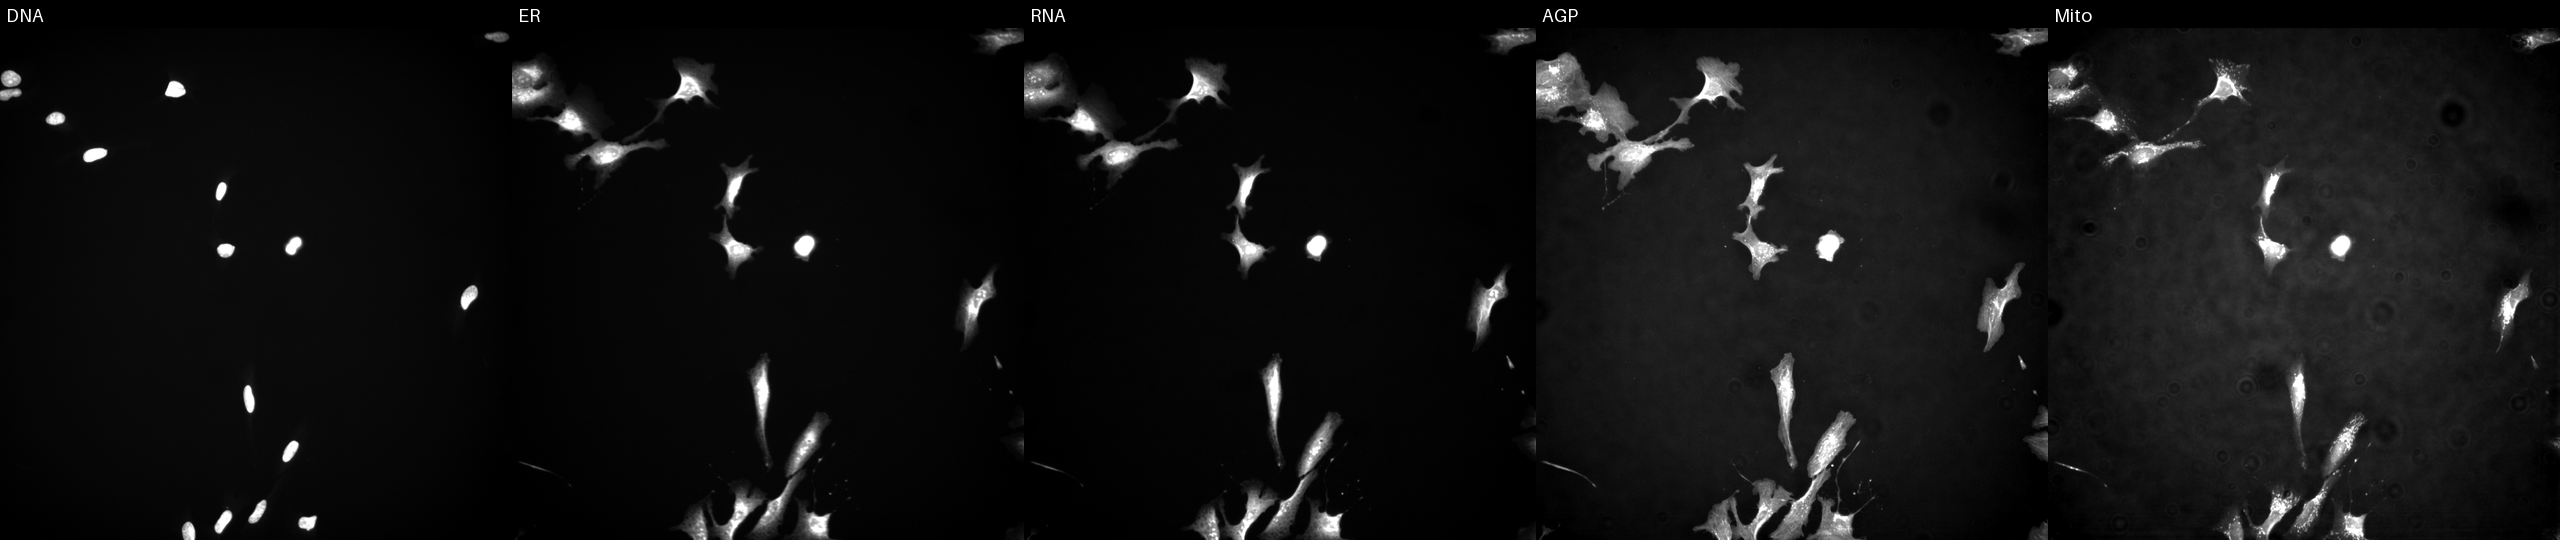
Five-channel Cell Painting image of U2OS cells transduced with an ORF construct for PLXNA1. From left to right: DNA (nuclei); ER (endoplasmic reticulum); RNA (nucleoli and cytoplasmic RNA); AGP (actin cytoskeleton, Golgi, and plasma membrane); Mito (mitochondria). Source 4, plate BR00123945, well P14.